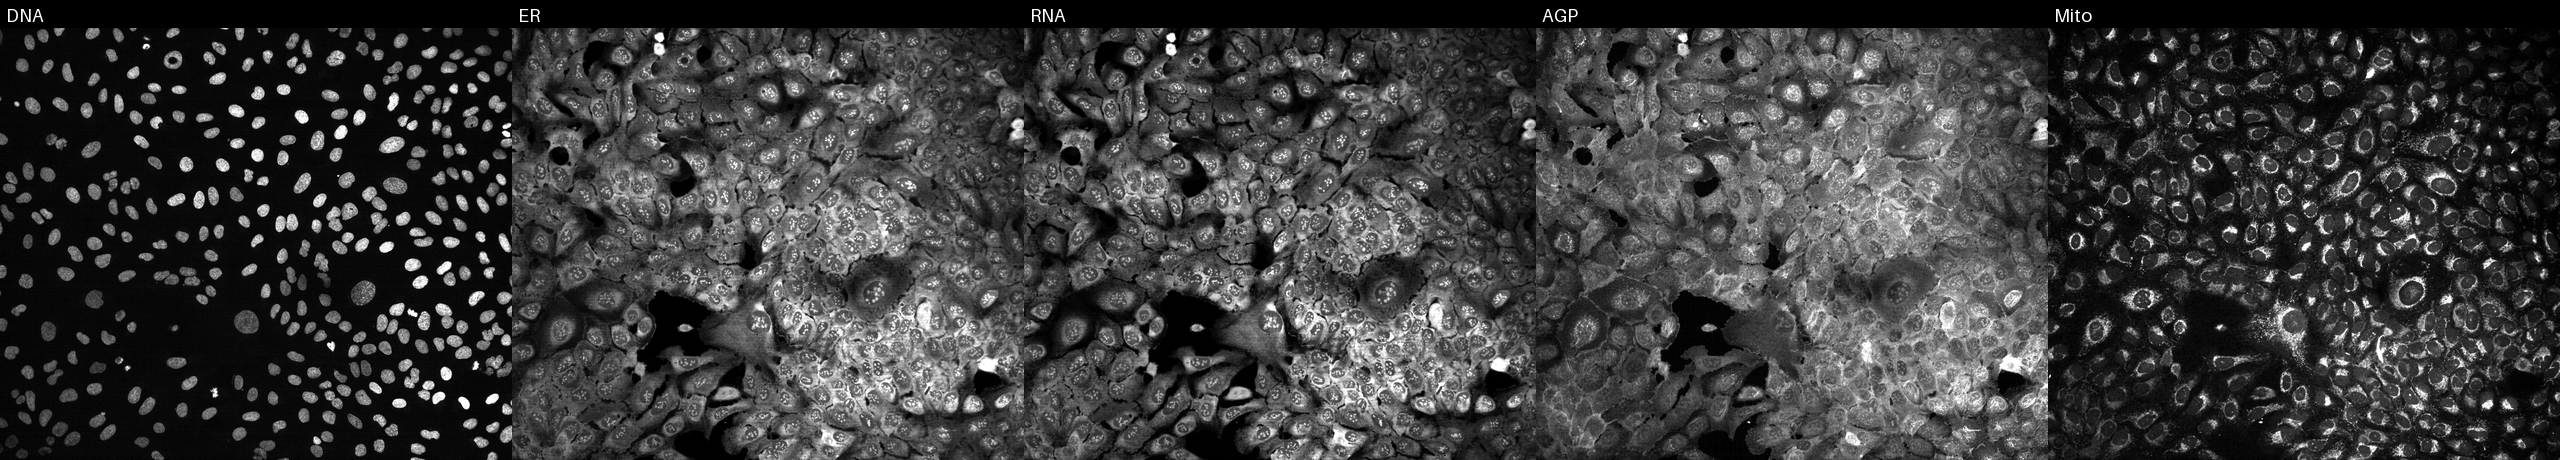
High-content fluorescence microscopy (Cell Painting). Cell line: U2OS. Perturbation: CRISPR-edited to disrupt CRLS1 (JUMP id JCP2022_801511). Panels show, left to right, DNA (nuclei); ER (endoplasmic reticulum); RNA (nucleoli and cytoplasmic RNA); AGP (actin cytoskeleton, Golgi, and plasma membrane); Mito (mitochondria). Source 13, plate CP-CC9-R3-01, well M04.